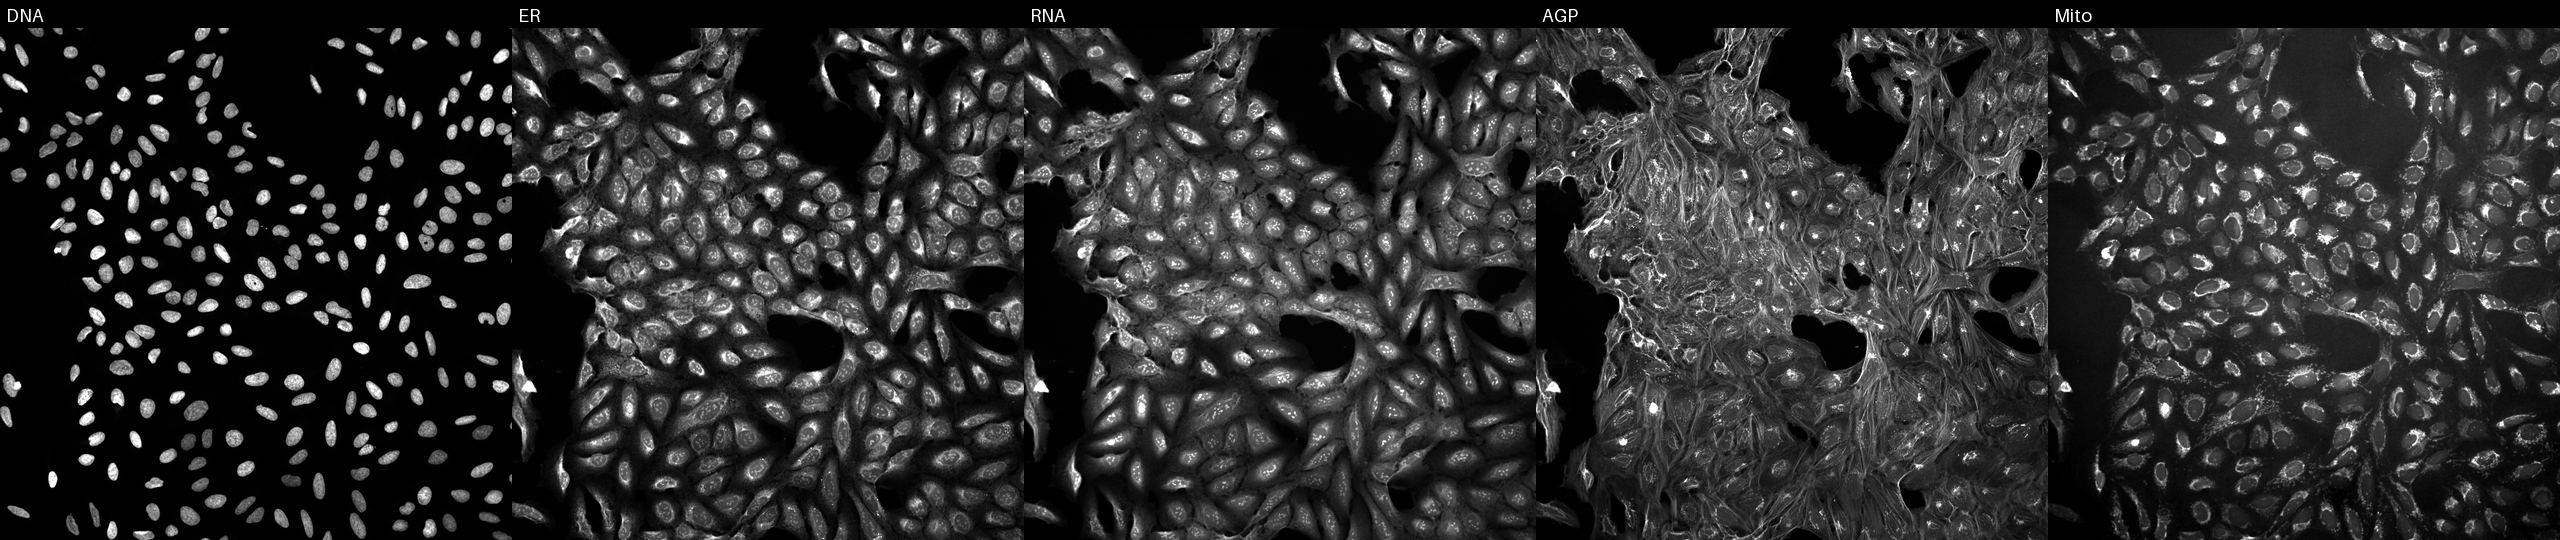
High-content fluorescence microscopy (Cell Painting). Cell line: U2OS. Perturbation: treated with DMSO vehicle only (negative control) (JUMP id JCP2022_033924). Channels (left→right): DNA, ER, RNA, AGP, and Mito.